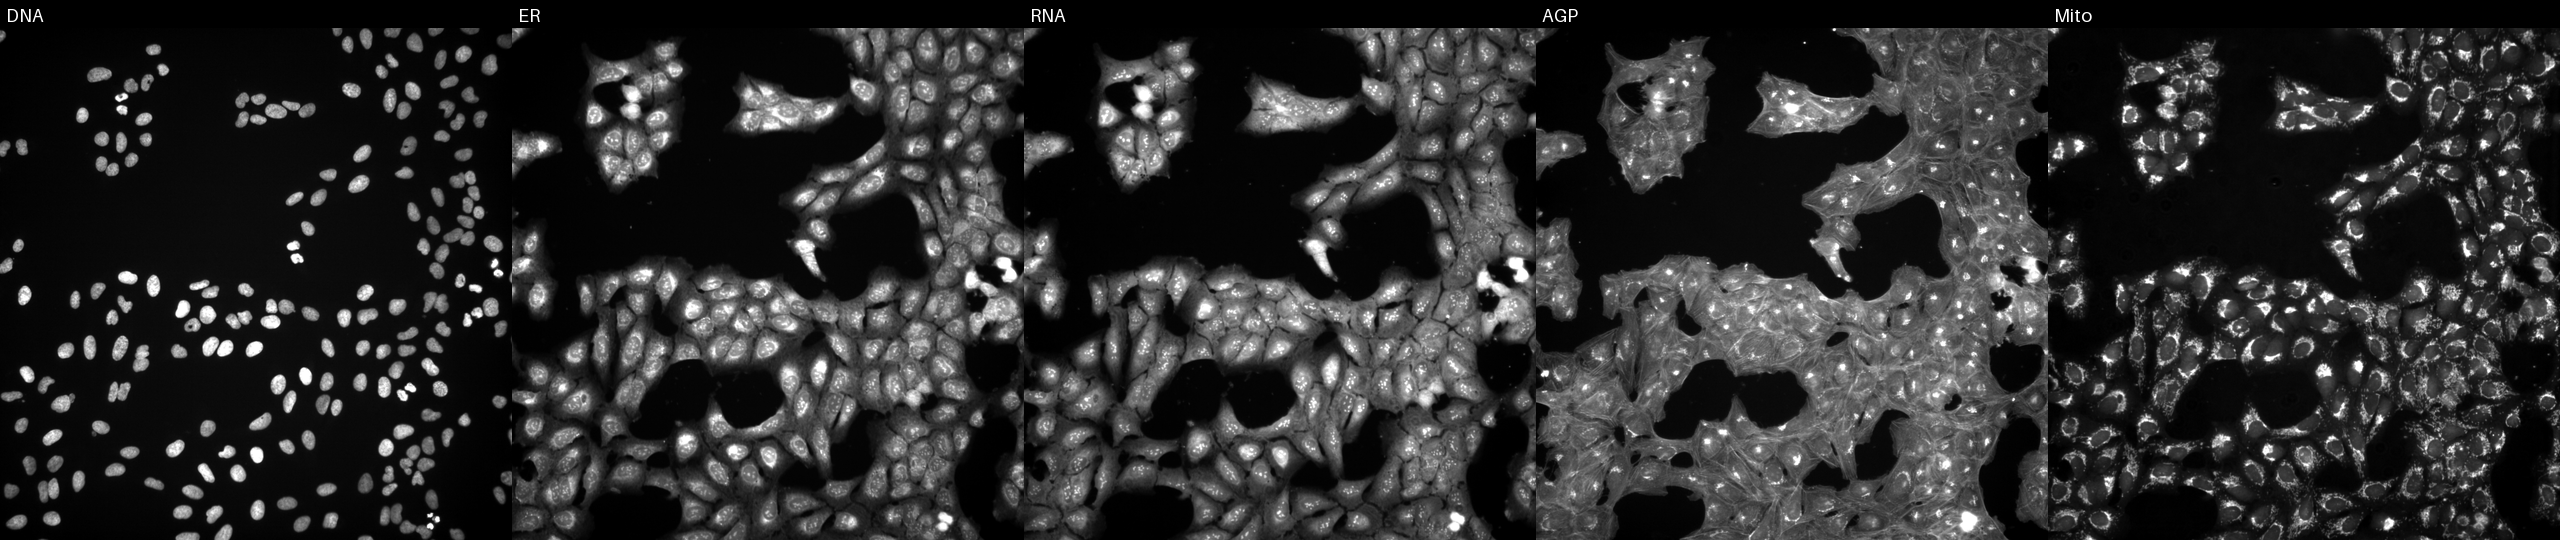
JUMP Cell Painting — COMPOUND plate. U2OS cells exposed to a small-molecule compound. The five panels, left to right, show Hoechst 33342, concanavalin A, SYTO 14, phalloidin and WGA, MitoTracker.